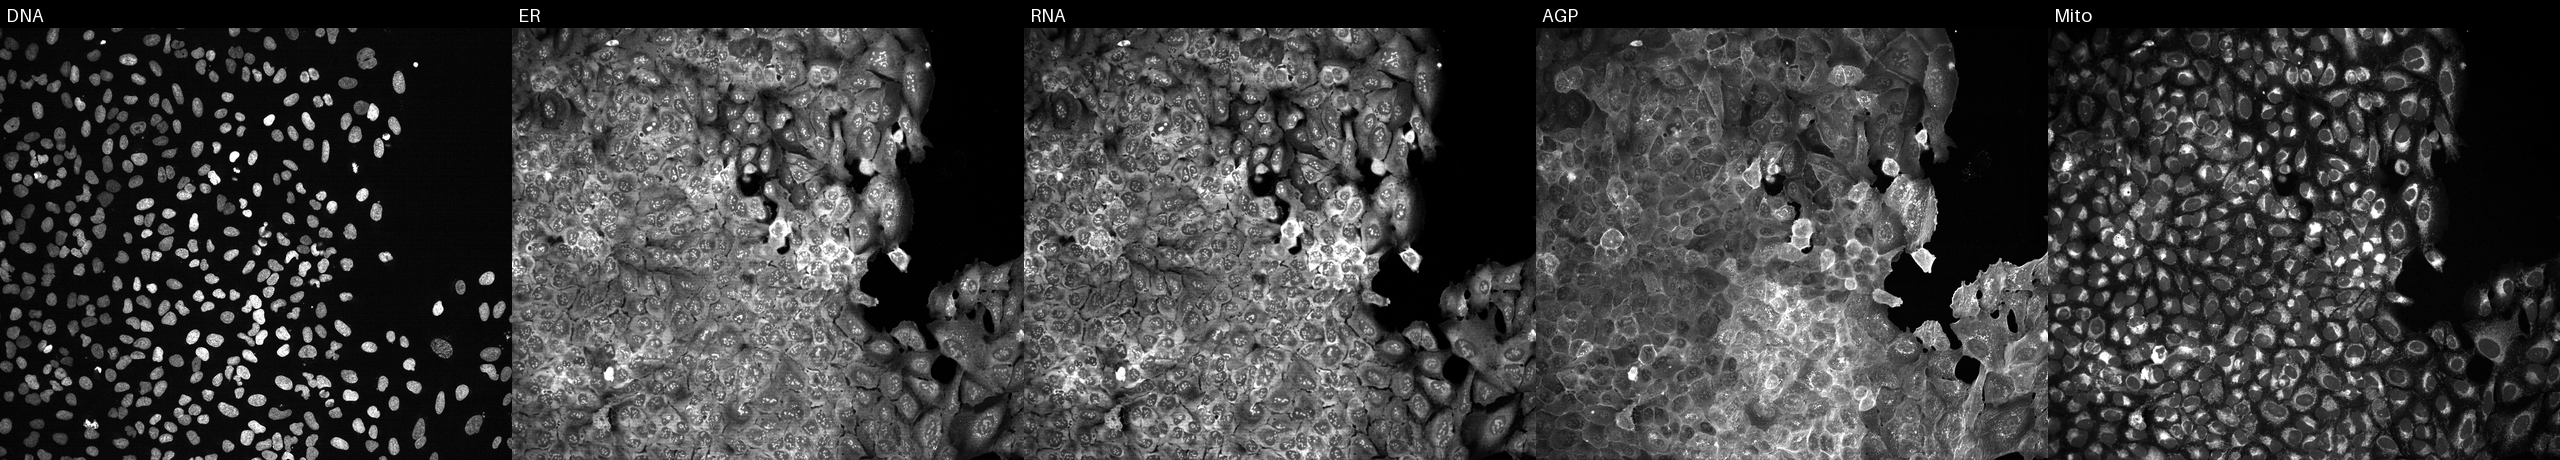
This image strip shows the five Cell Painting channels for a single field of U2OS cells with ZNF230 knocked out by CRISPR (JUMP id JCP2022_807855). From left to right: DNA, ER, RNA, AGP, and Mito.